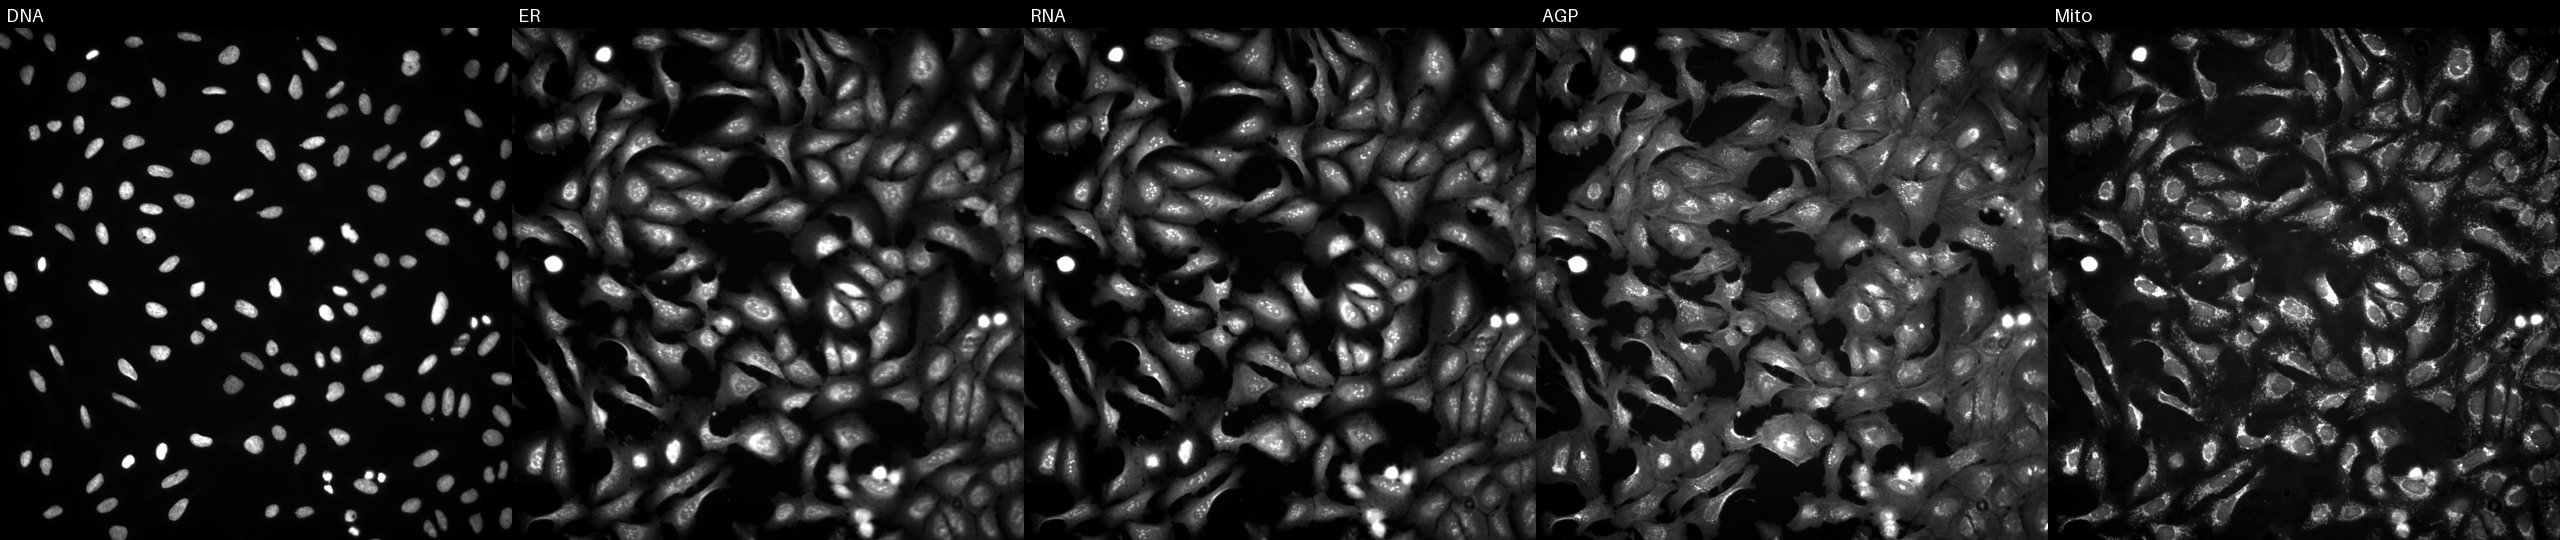
JUMP Cell Painting — ORF plate. U2OS cells transduced with an ORF construct for GDAP2 (JUMP id JCP2022_903252). The five panels, left to right, show DNA, ER, RNA, AGP, and Mito.